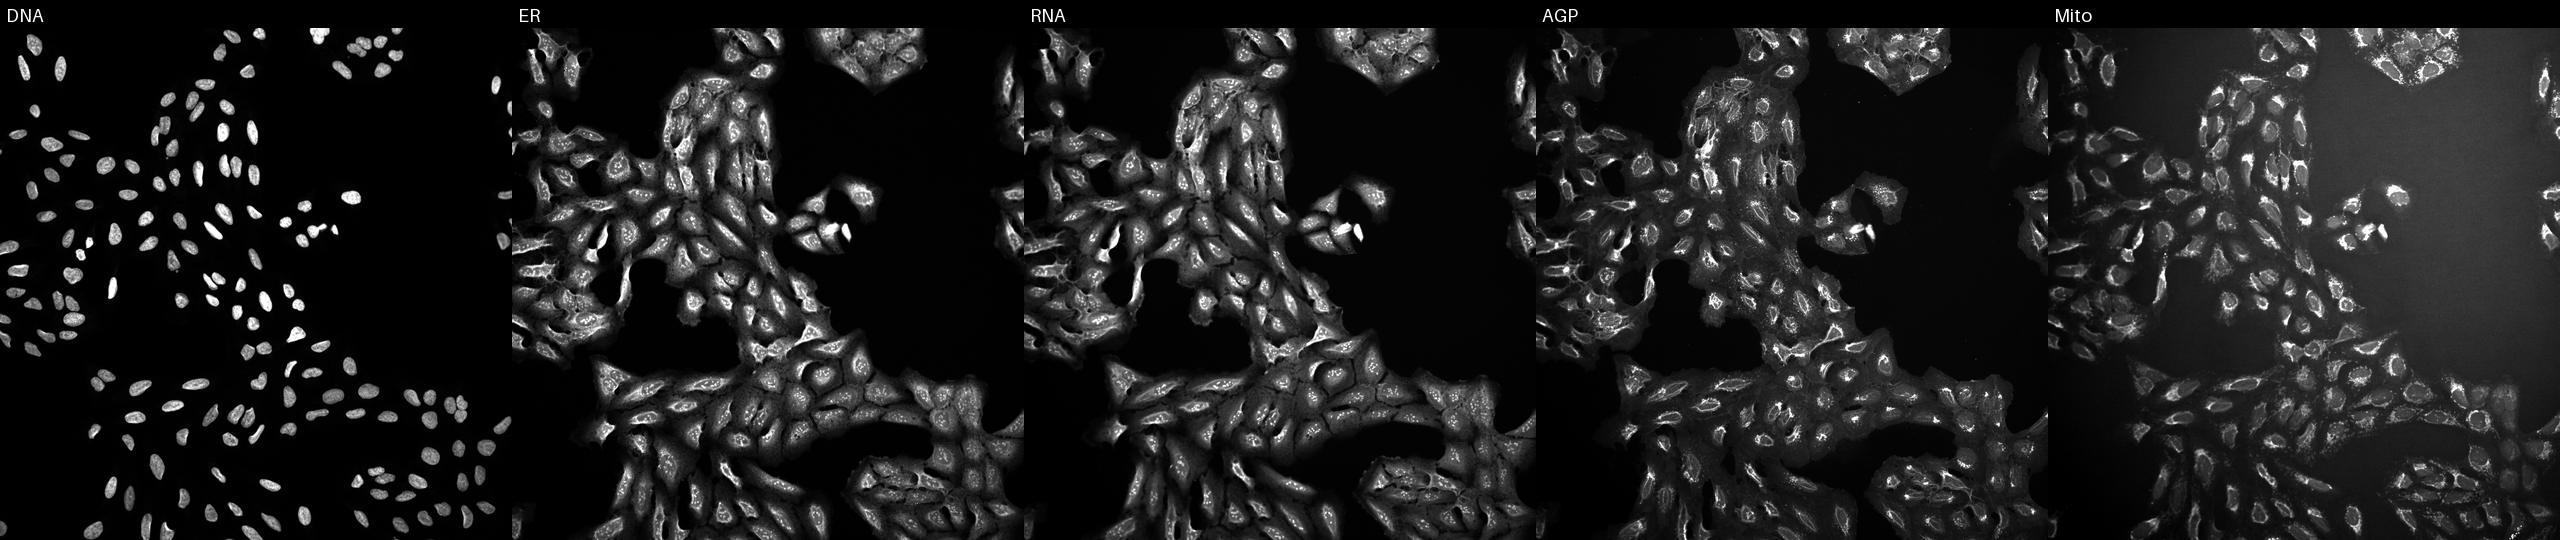
U2OS cells, Cell Painting assay, treated with a small-molecule compound (InChIKey JFUIMTGOQCQTPF-UHFFFAOYSA-N). Channels (left→right): Hoechst 33342, concanavalin A, SYTO 14, phalloidin and WGA, MitoTracker. Each panel is percentile-stretched 16-bit fluorescence. Source 10, plate Dest210803-153958, well C20.